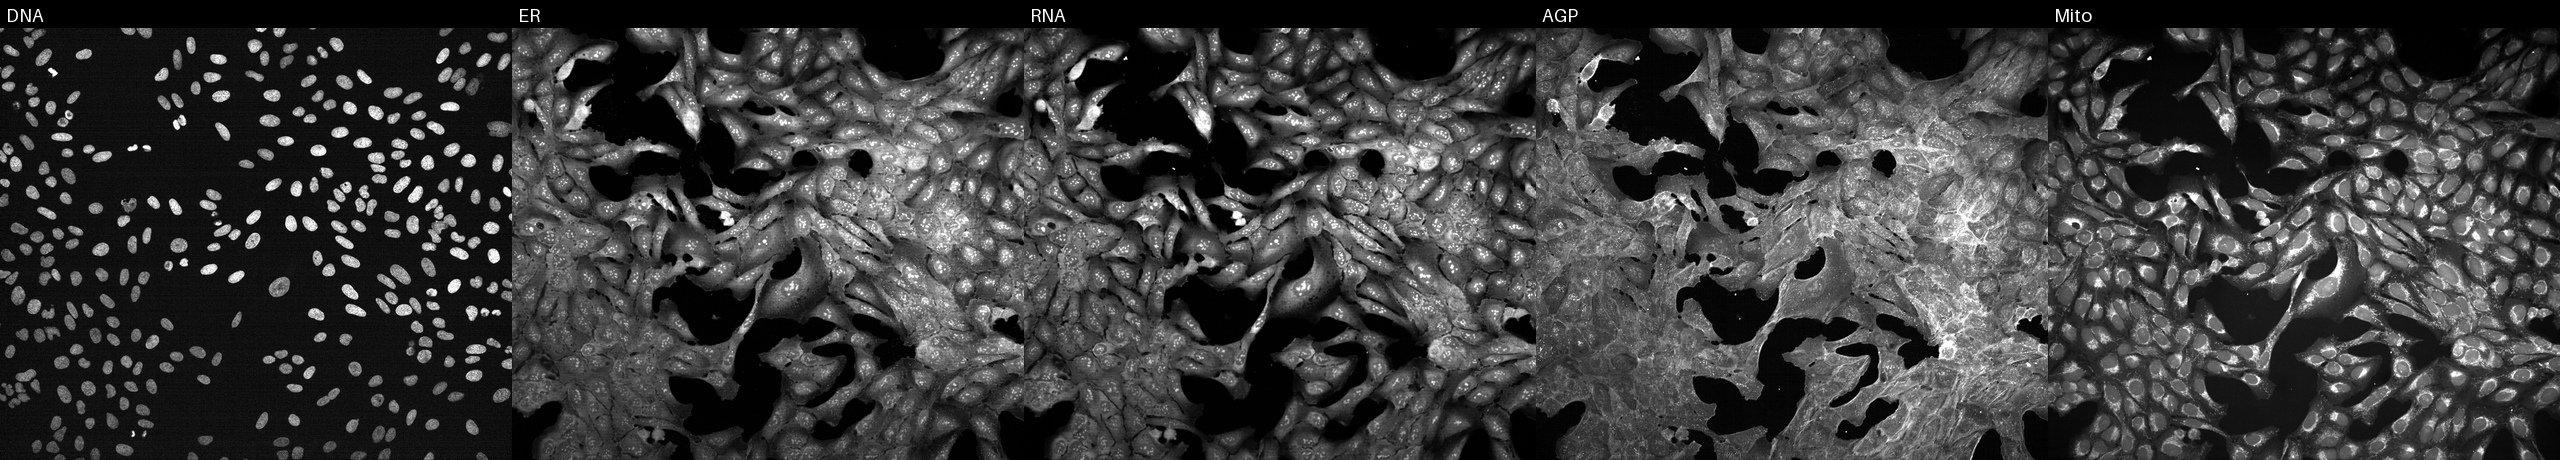
High-content fluorescence microscopy (Cell Painting). Cell line: U2OS. Perturbation: treated with quinidine (positive-control compound). Channels (left→right): DNA, ER, RNA, AGP, and Mito. Source 7, plate CP3-SC1-25, well A02.